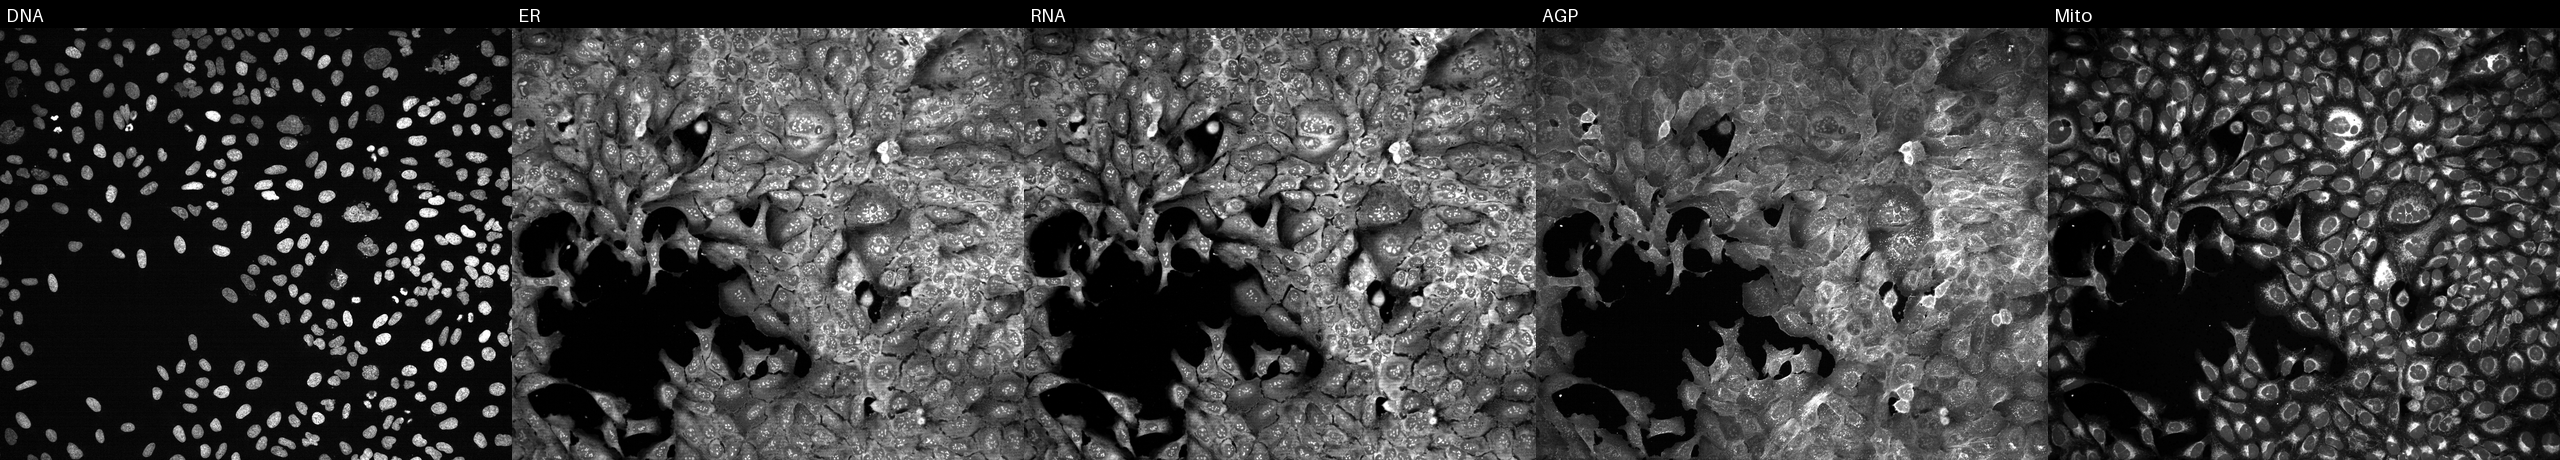
JUMP Cell Painting — CRISPR plate. U2OS cells with CAPN7 knocked out by CRISPR. From left to right: DNA, ER, RNA, AGP, and Mito. Source 13, plate CP-CC9-R6-19, well G11.